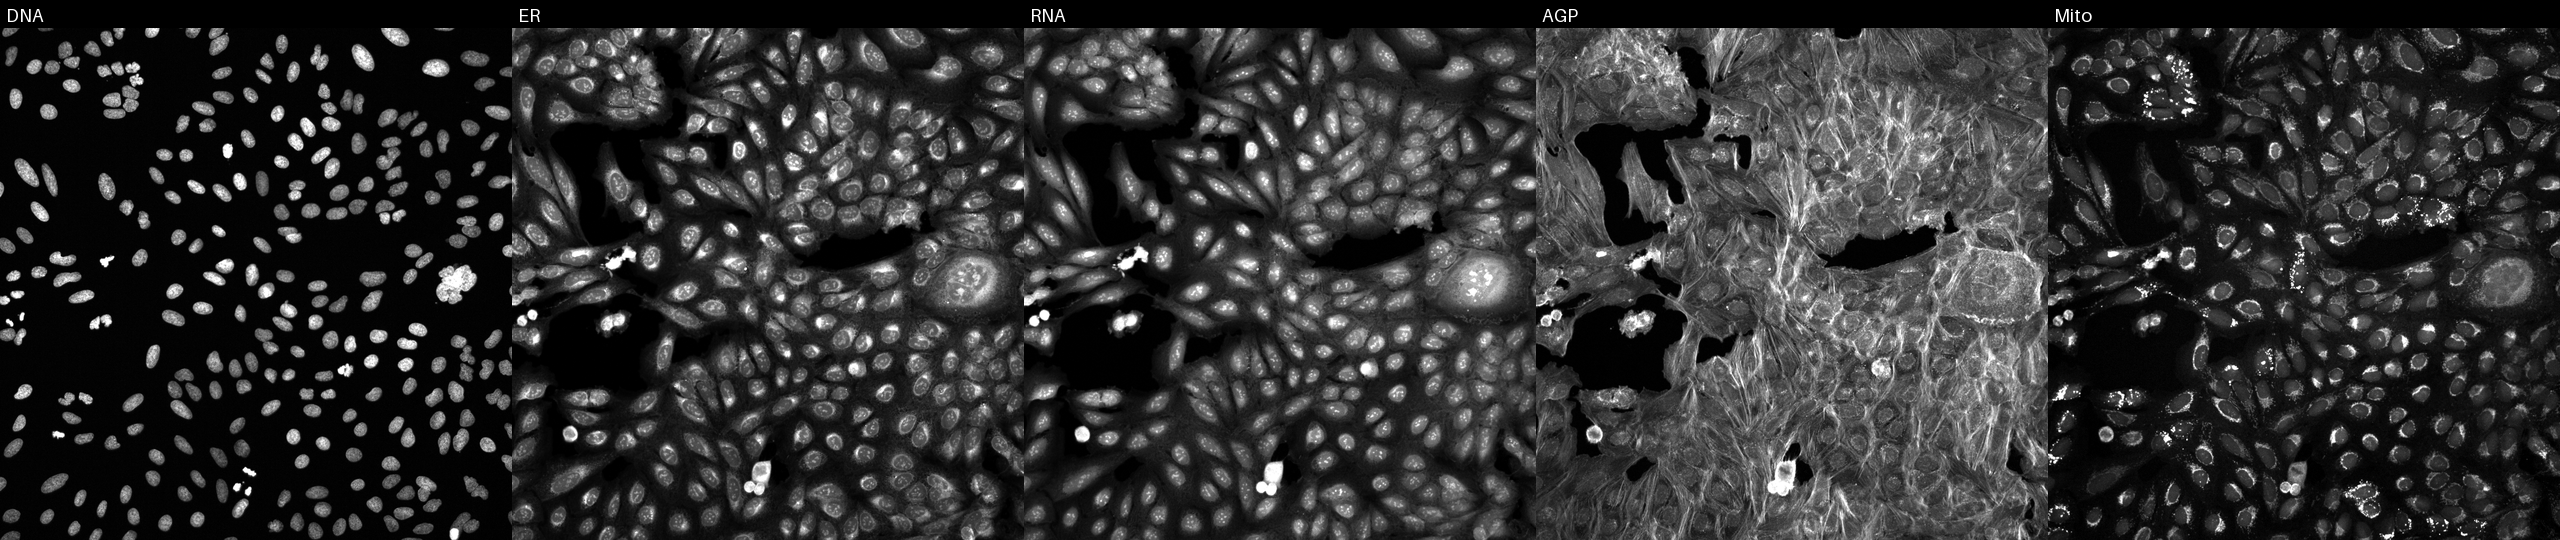
JUMP Cell Painting — COMPOUND plate. U2OS cells exposed to a small-molecule compound [SMILES: O=[N+]([O-])c1ccc(S(=O)(=O)N=c2[nH]n(Cc3c(F)cccc3Cl)cc2Cl)cc1] (JUMP id JCP2022_023769). Panels show, left to right, DNA, ER, RNA, AGP, and Mito. Source 6, plate 110000293083, well C04.